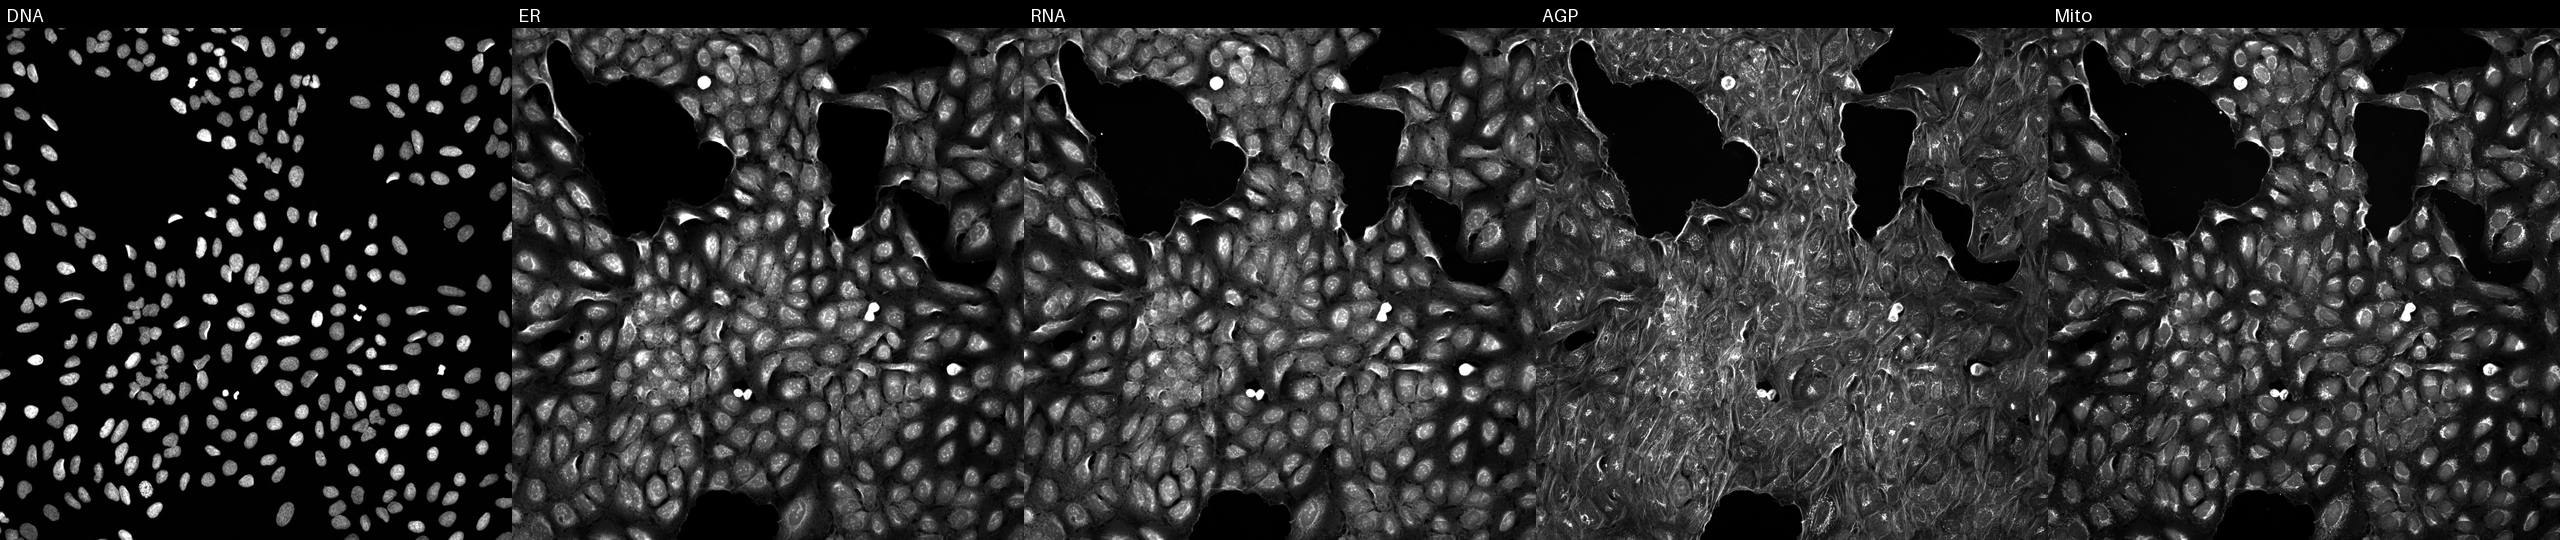
High-content fluorescence microscopy (Cell Painting). Cell line: U2OS. Perturbation: exposed to a small-molecule compound (InChIKey NVGDYEZKSPNREY-UHFFFAOYSA-N) (JUMP id JCP2022_061585). From left to right: DNA (nuclei); ER (endoplasmic reticulum); RNA (nucleoli and cytoplasmic RNA); AGP (actin cytoskeleton, Golgi, and plasma membrane); Mito (mitochondria). Source 5, plate APTJUM105, well L08.